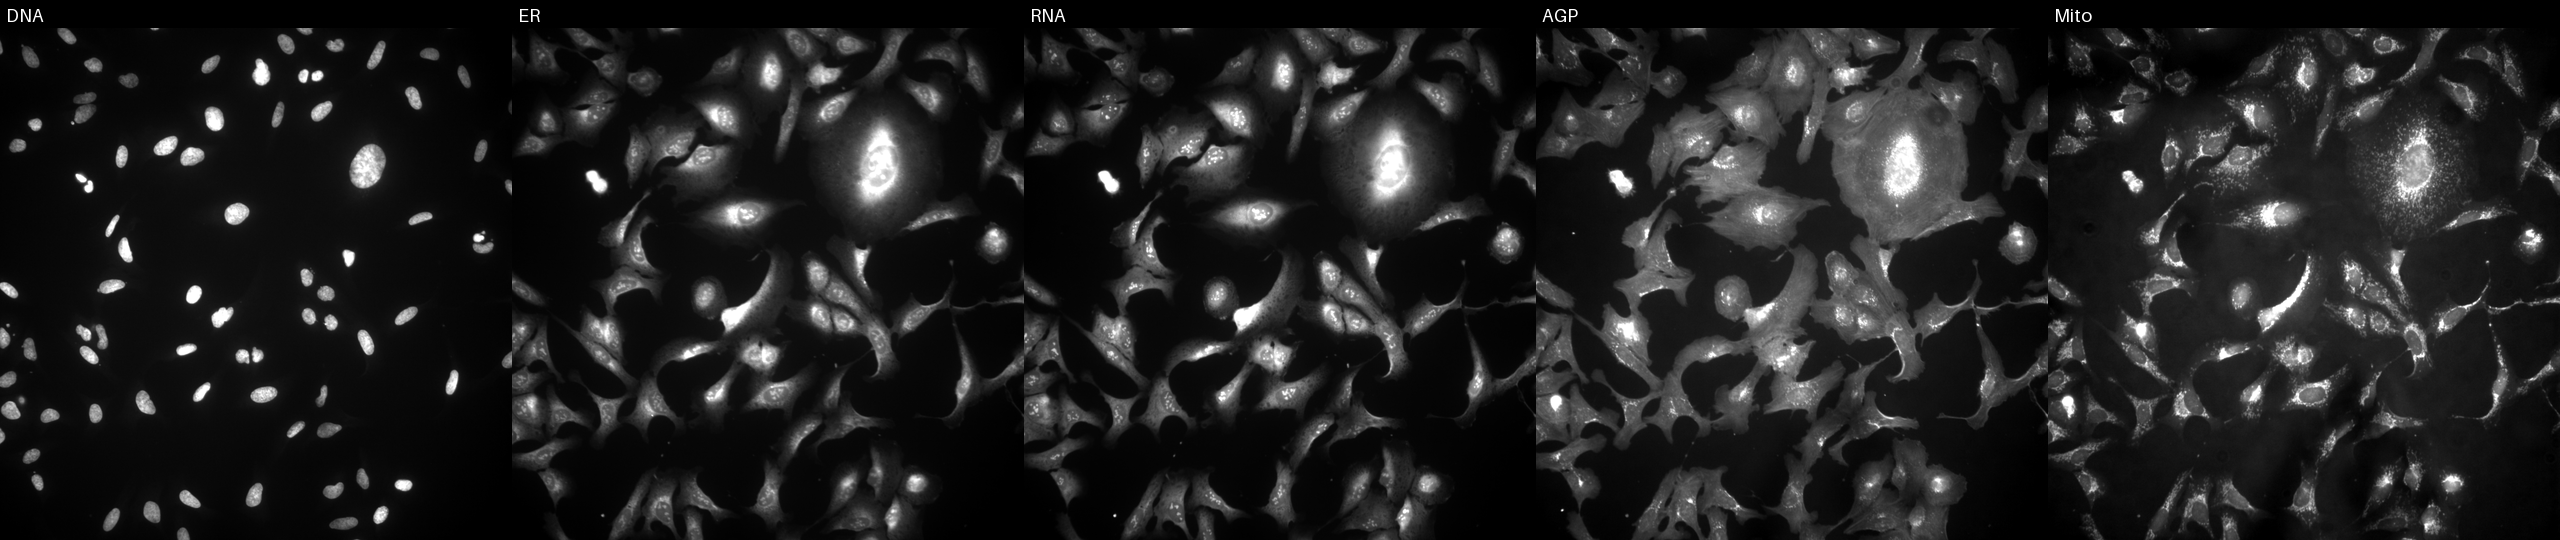
JUMP Cell Painting — ORF plate. U2OS cells overexpressing NR0B1 via ORF transduction. Channels (left→right): Hoechst 33342, concanavalin A, SYTO 14, phalloidin and WGA, MitoTracker.